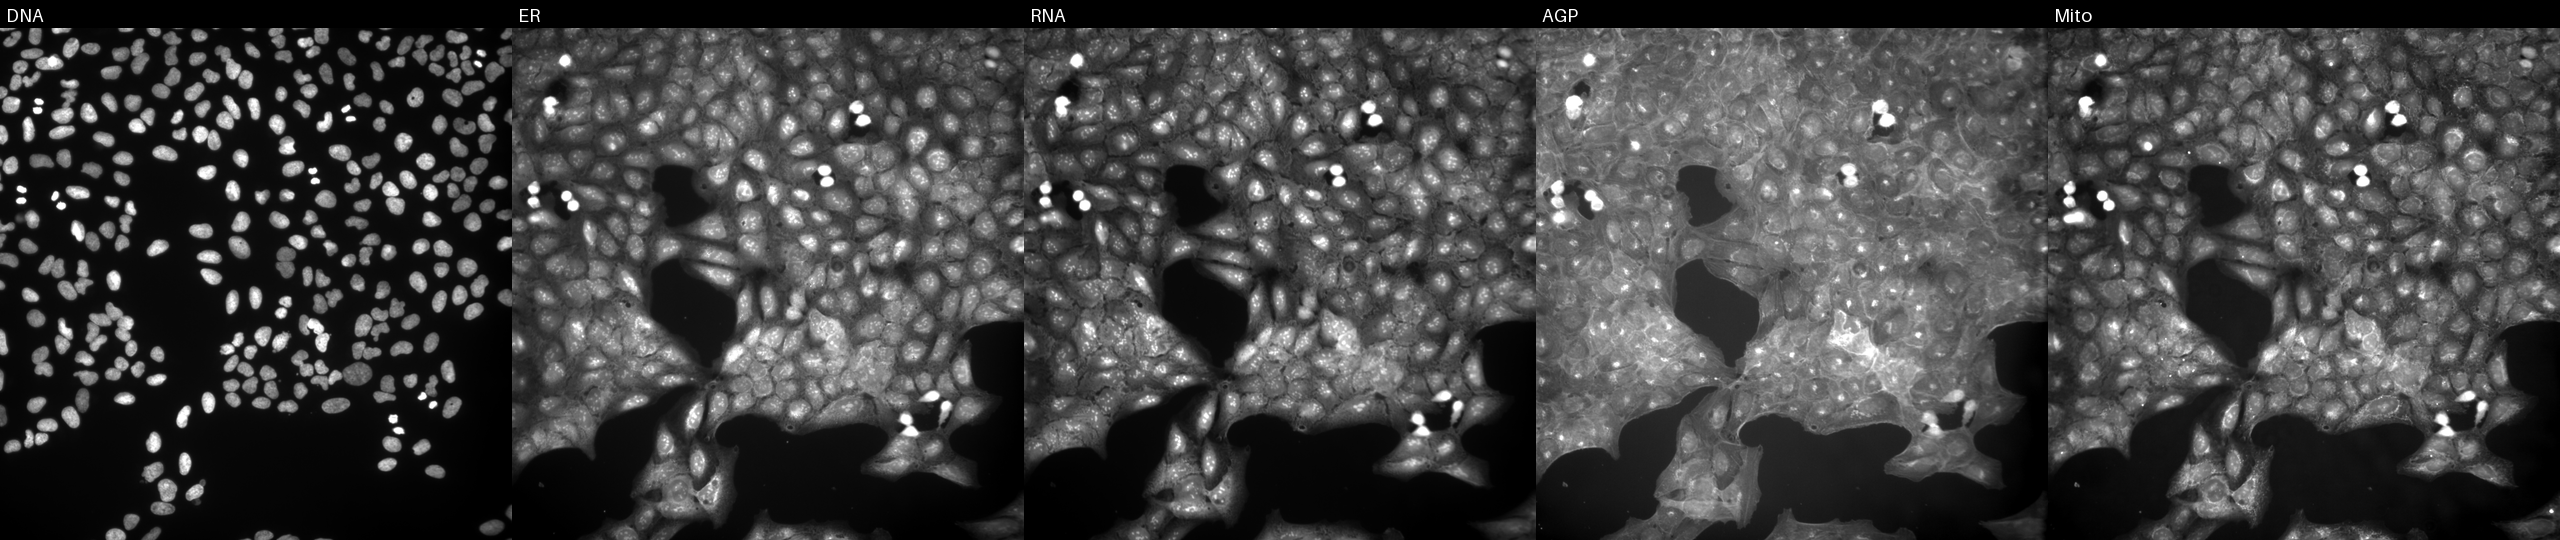
U2OS cells, Cell Painting assay, perturbed with a small-molecule compound. Channels (left→right): DNA (nuclei); ER (endoplasmic reticulum); RNA (nucleoli and cytoplasmic RNA); AGP (actin cytoskeleton, Golgi, and plasma membrane); Mito (mitochondria). Each panel is percentile-stretched 16-bit fluorescence.